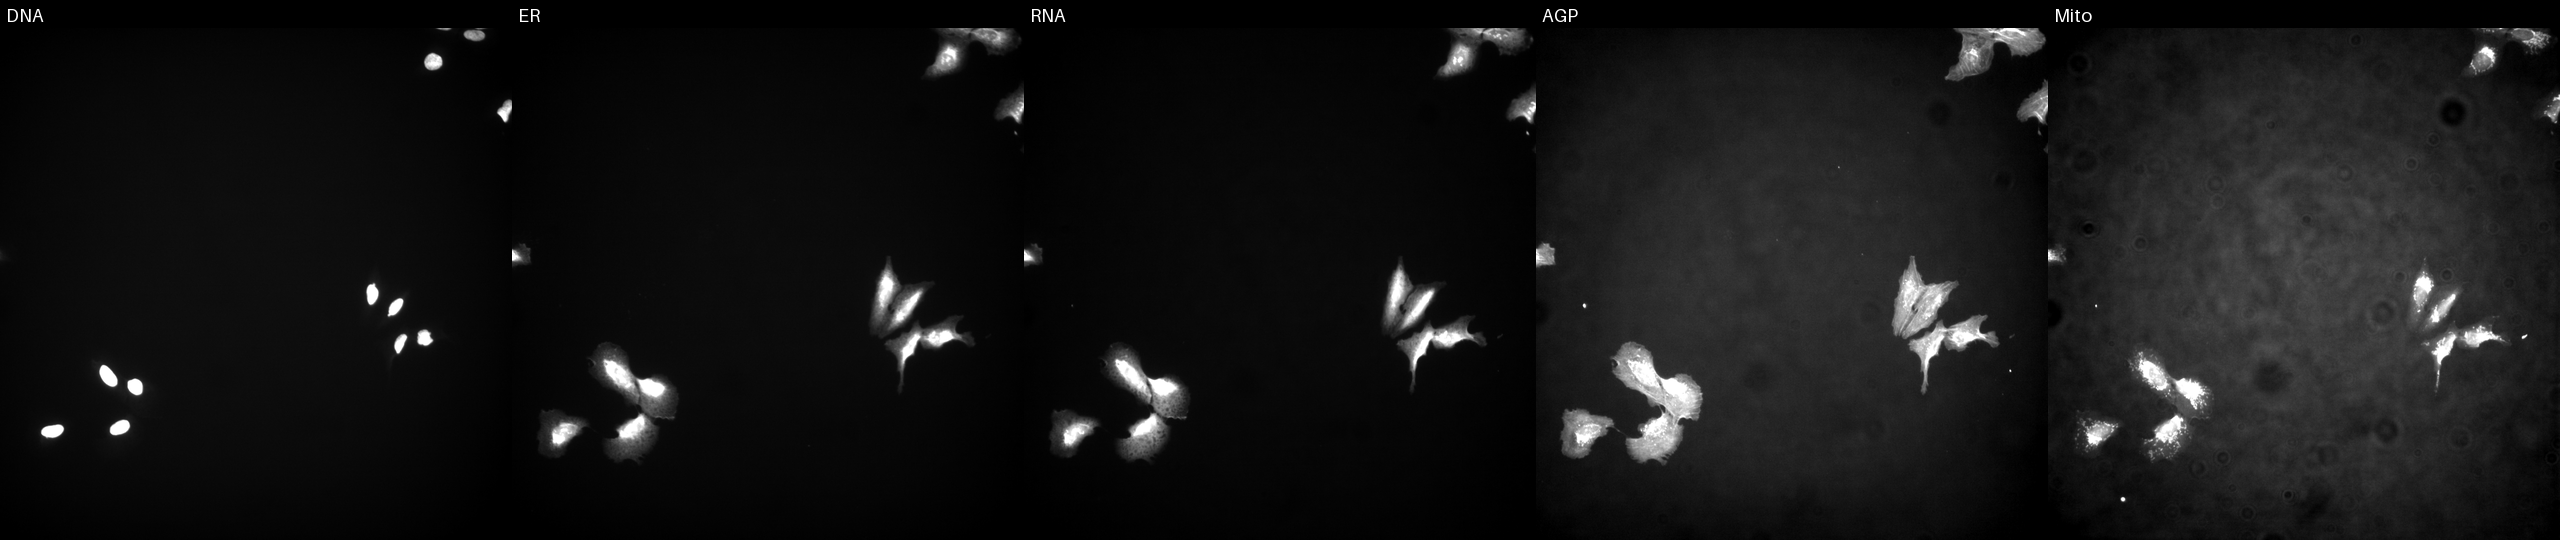
Five-channel Cell Painting image of U2OS cells with PLA2G12A overexpressed (ORF). Channels (left→right): DNA, ER, RNA, AGP, and Mito.